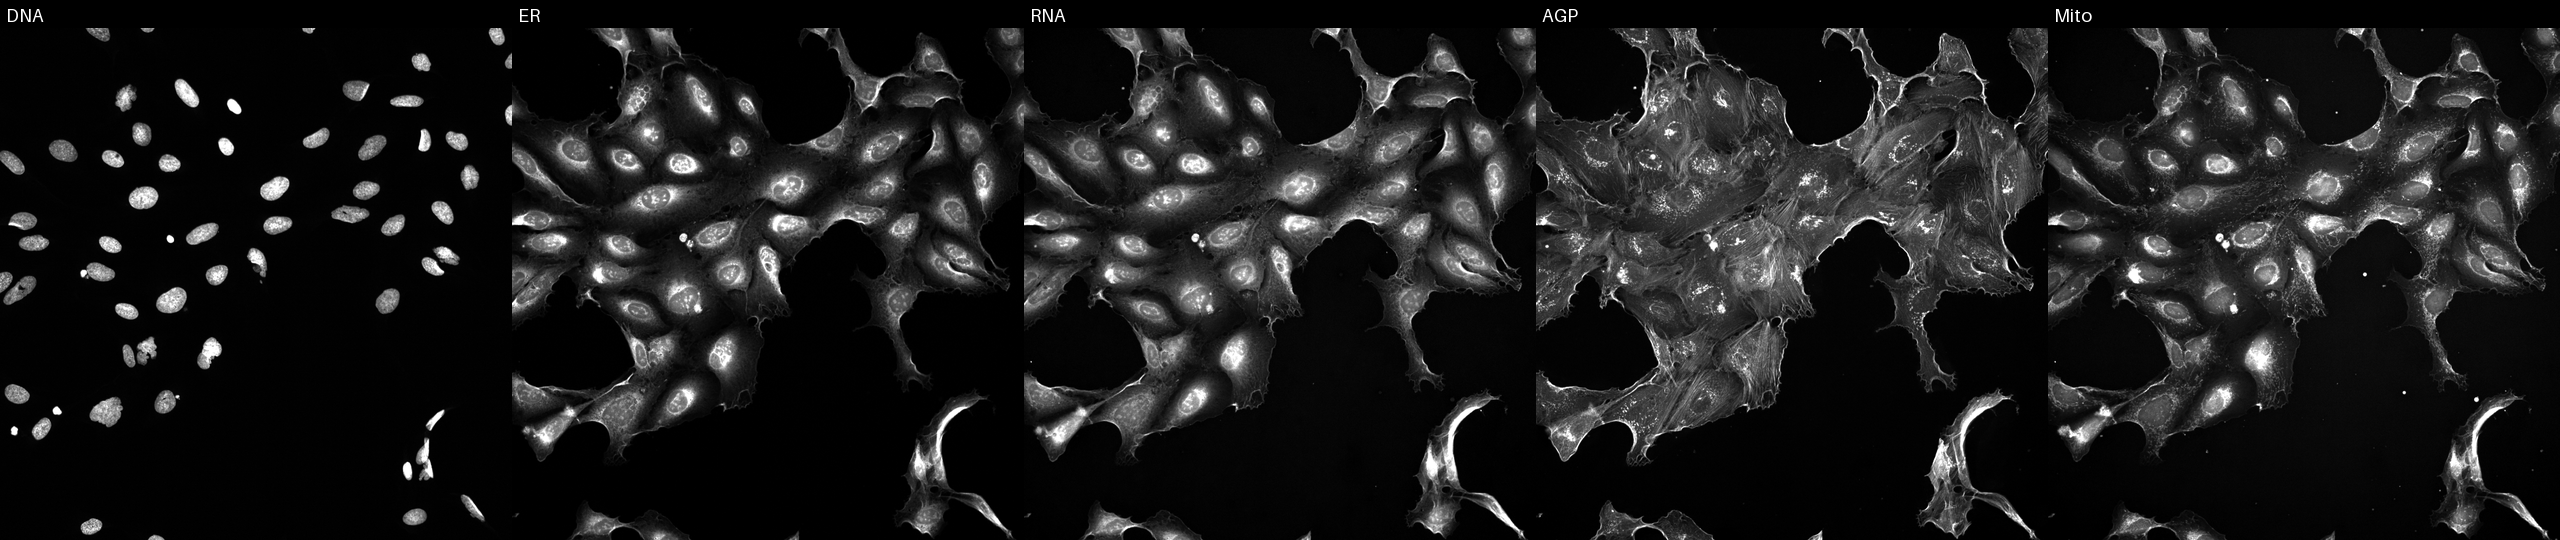
High-content fluorescence microscopy (Cell Painting). Cell line: U2OS. Perturbation: treated with a small-molecule compound [SMILES: CN(c1ccccc1CN=c1[nH]c(=Nc2ccc3[nH]c(O)cc3c2)[nH]cc1C(F)(F)F)S(C)(=O)=O] (JUMP id JCP2022_027206). The five panels, left to right, show DNA (nuclei); ER (endoplasmic reticulum); RNA (nucleoli and cytoplasmic RNA); AGP (actin cytoskeleton, Golgi, and plasma membrane); Mito (mitochondria).